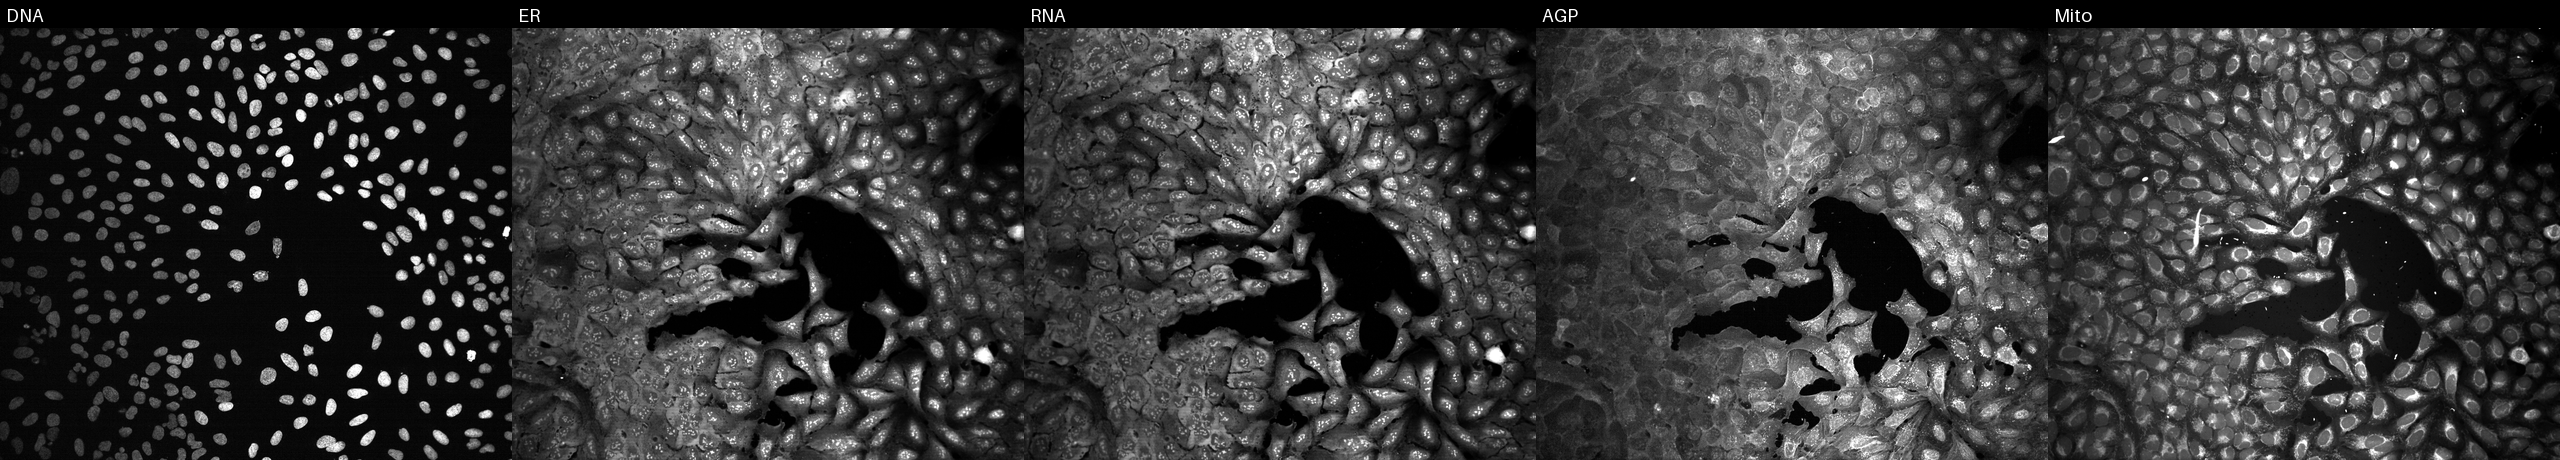
High-content fluorescence microscopy (Cell Painting). Cell line: U2OS. Perturbation: with a non-targeting CRISPR guide (negative control). The five panels, left to right, show Hoechst 33342, concanavalin A, SYTO 14, phalloidin and WGA, MitoTracker.